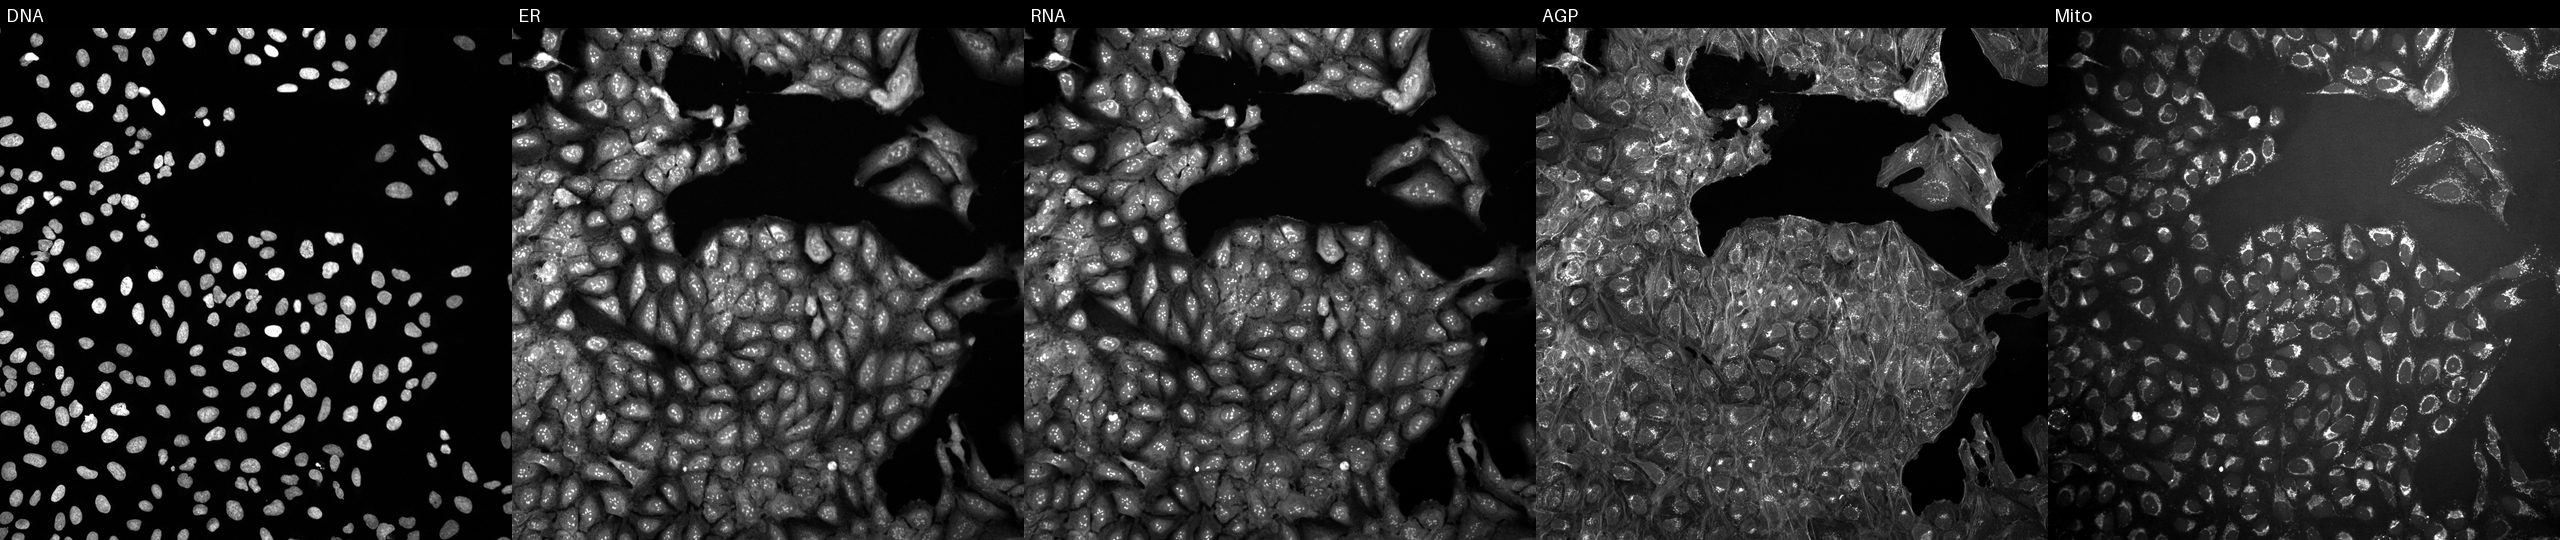
JUMP Cell Painting — COMPOUND plate. U2OS cells exposed to a small-molecule compound (InChIKey MWFZKLORKRXQLB-UHFFFAOYSA-N) (JUMP id JCP2022_056935). Panels show, left to right, Hoechst 33342, concanavalin A, SYTO 14, phalloidin and WGA, MitoTracker. Source 10, plate Dest210531-152149, well G14.